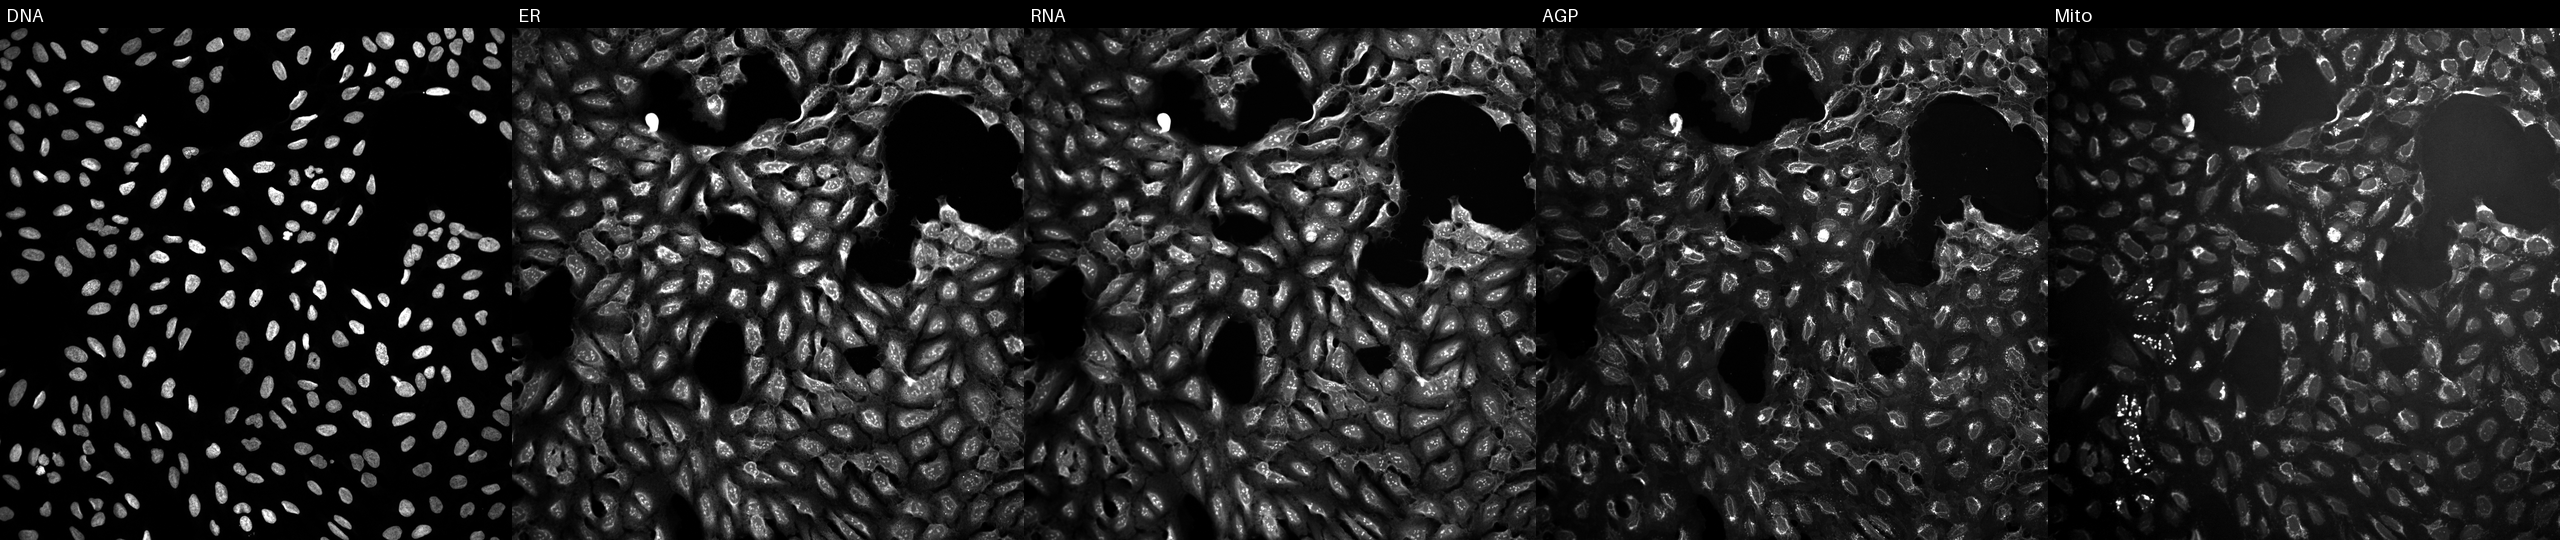
High-content fluorescence microscopy (Cell Painting). Cell line: U2OS. Perturbation: treated with a small-molecule compound. Channels (left→right): DNA (nuclei); ER (endoplasmic reticulum); RNA (nucleoli and cytoplasmic RNA); AGP (actin cytoskeleton, Golgi, and plasma membrane); Mito (mitochondria).